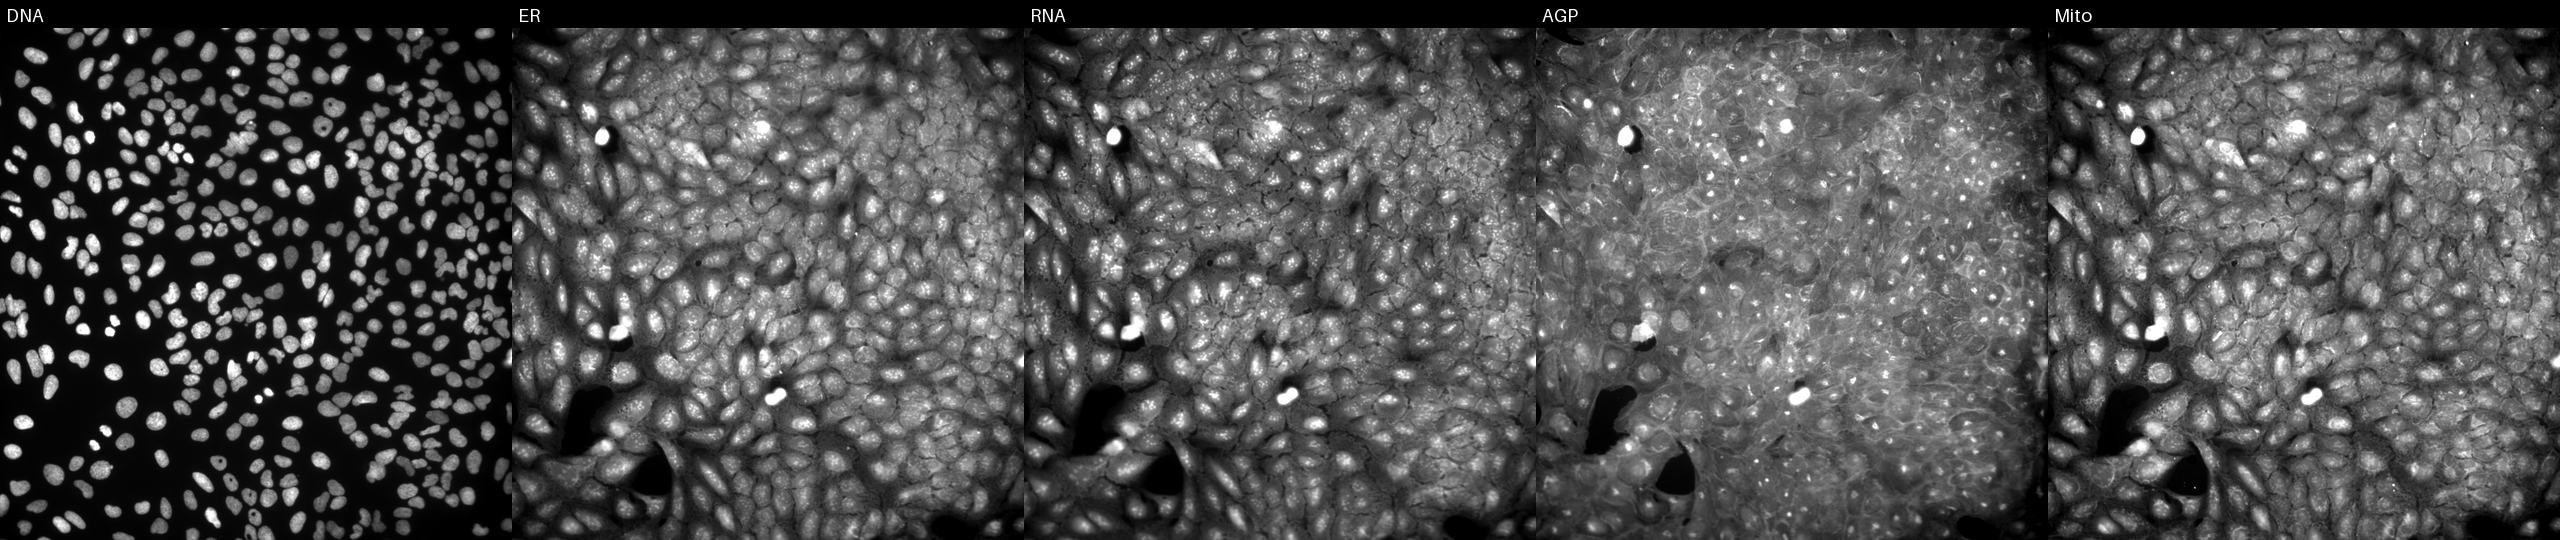
JUMP Cell Painting — COMPOUND plate. U2OS cells exposed to DMSO alone as a negative control. From left to right: DNA, ER, RNA, AGP, and Mito. Source 9, plate GR00003381, well X23.